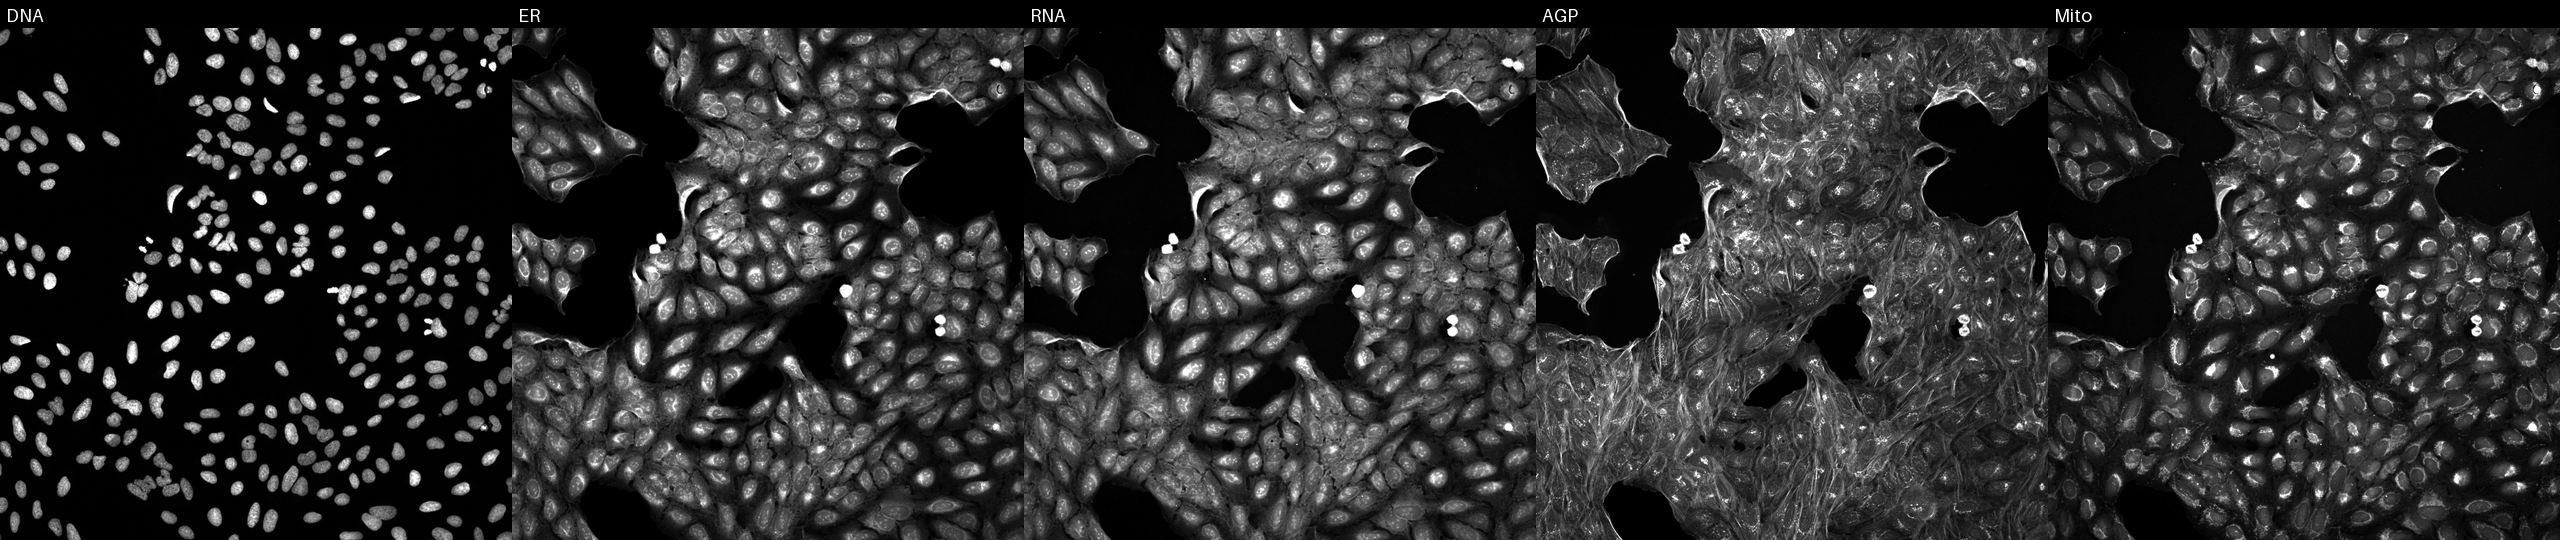
This image strip shows the five Cell Painting channels for a single field of U2OS cells perturbed with a small-molecule compound (InChIKey QIHBWVVVRYYYRO-UHFFFAOYSA-N) (JUMP id JCP2022_073628). Panels show, left to right, DNA, ER, RNA, AGP, and Mito. Source 5, plate ACPJUM032, well E06.